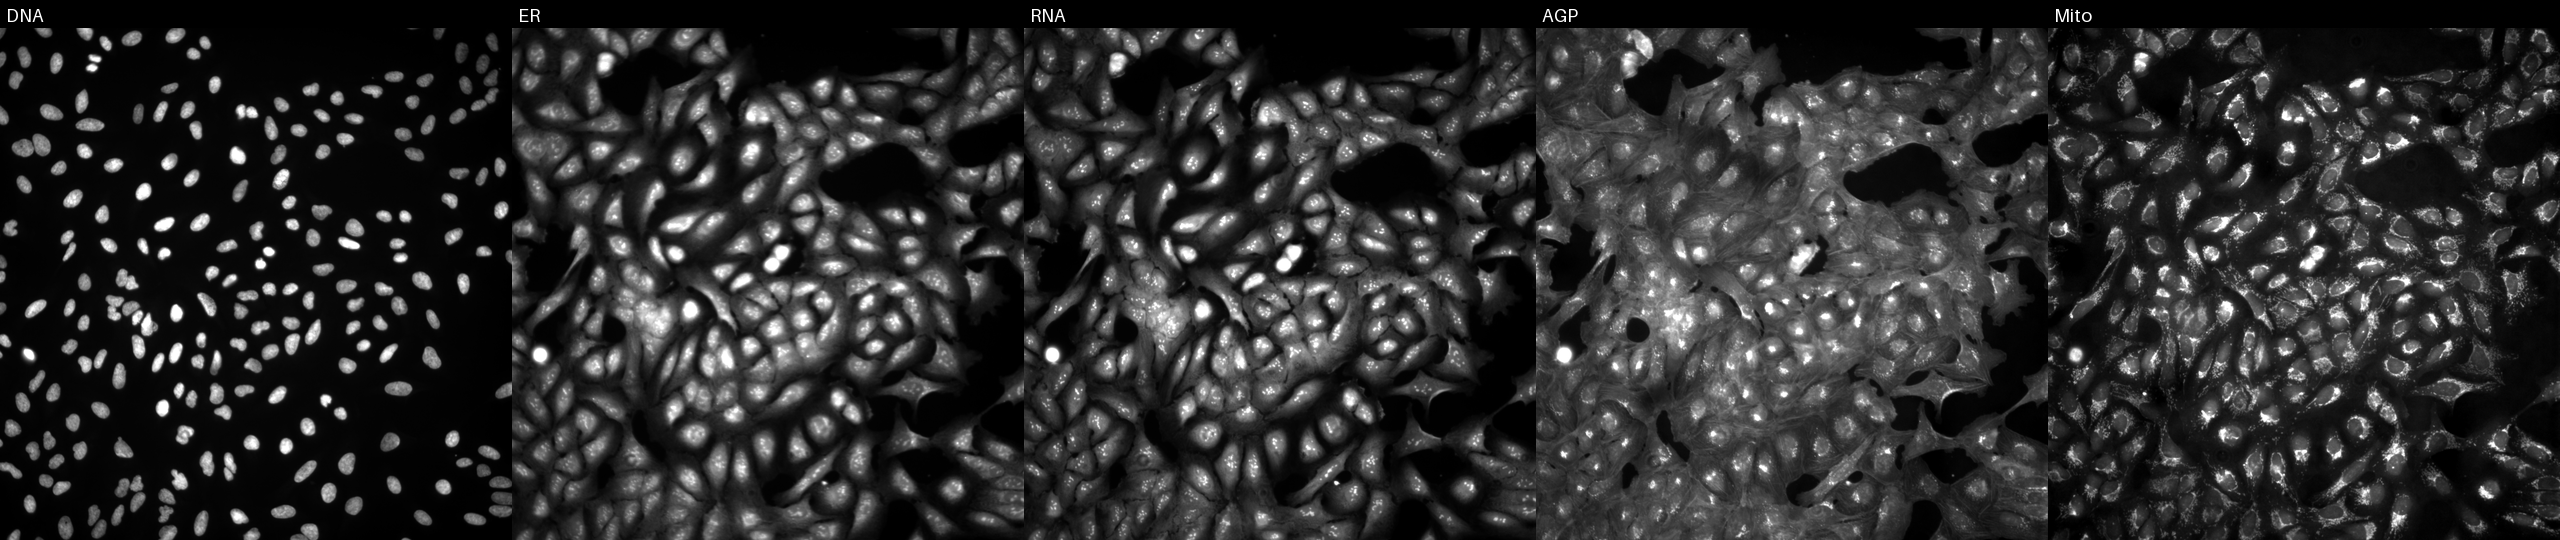
JUMP Cell Painting — ORF plate. U2OS cells in an empty control well (no perturbation). Panels show, left to right, DNA (nuclei); ER (endoplasmic reticulum); RNA (nucleoli and cytoplasmic RNA); AGP (actin cytoskeleton, Golgi, and plasma membrane); Mito (mitochondria).